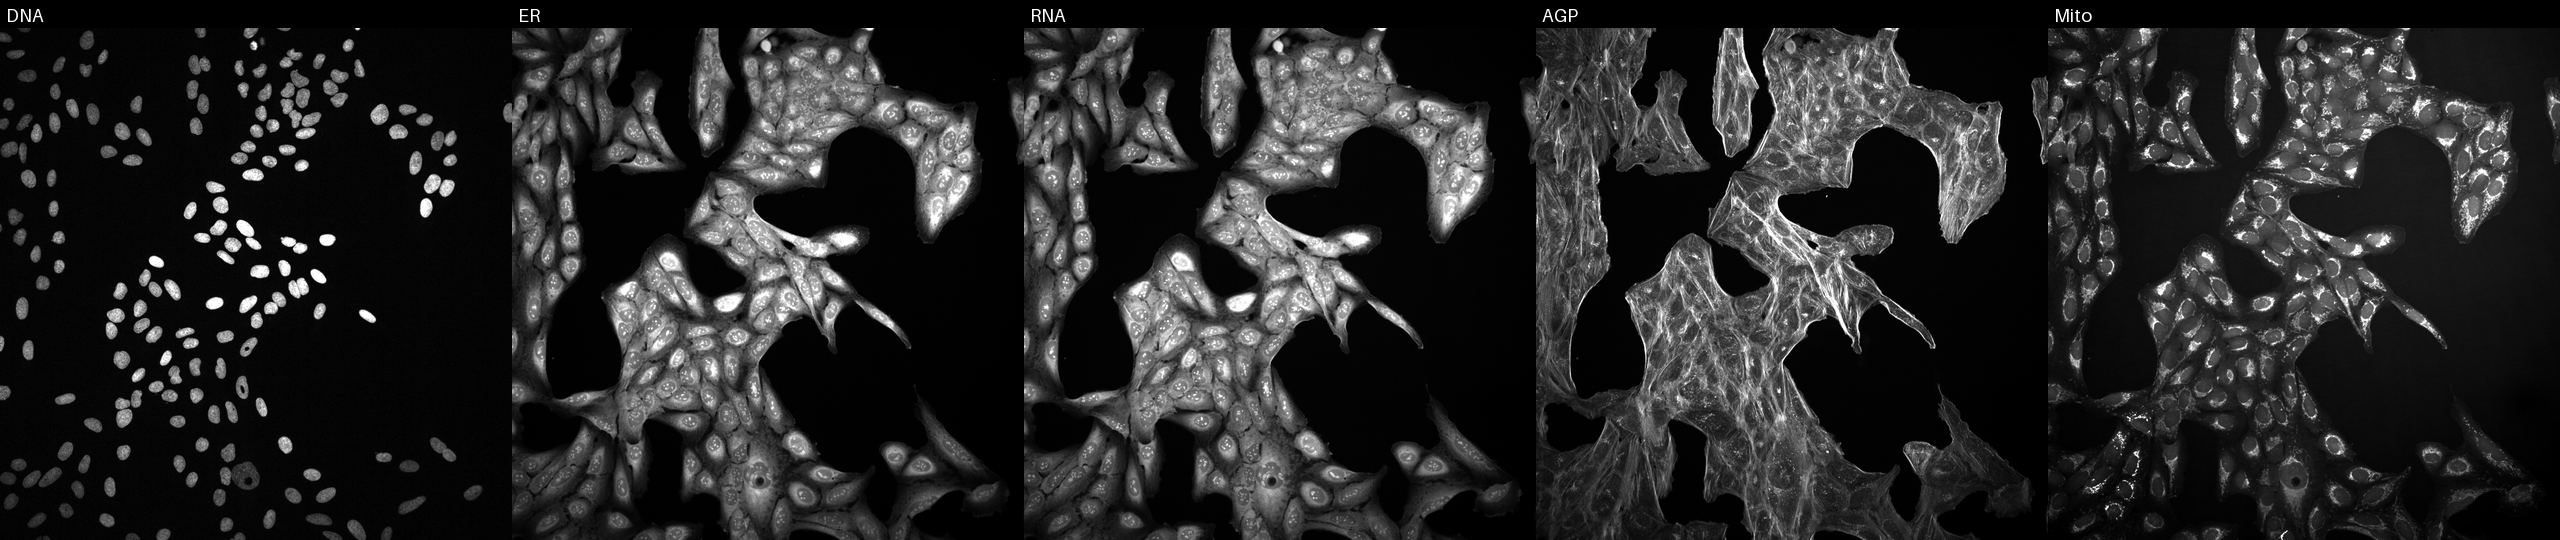
U2OS cells, Cell Painting assay, perturbed with a small-molecule compound (InChIKey LRRMQNGSYOUANY-UHFFFAOYSA-N). From left to right: DNA (nuclei); ER (endoplasmic reticulum); RNA (nucleoli and cytoplasmic RNA); AGP (actin cytoskeleton, Golgi, and plasma membrane); Mito (mitochondria). Each panel is percentile-stretched 16-bit fluorescence. Source 2, plate 1053597936, well K19.